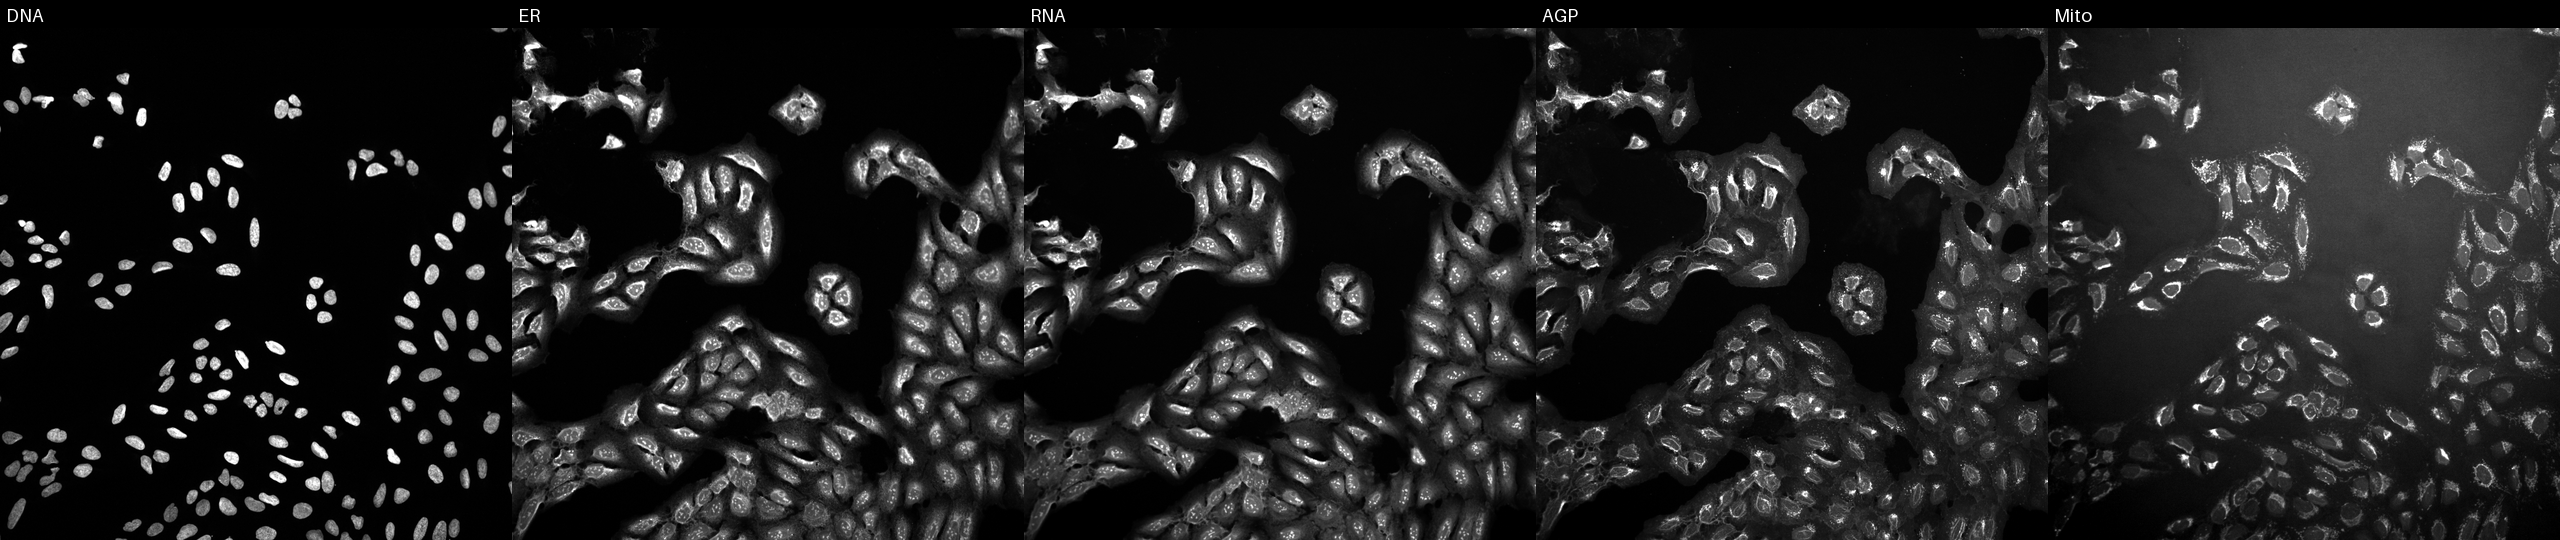
U2OS cells, Cell Painting assay, treated with a small-molecule compound (InChIKey JVCWPUFNLFSKFS-UHFFFAOYSA-N). The five panels, left to right, show DNA (nuclei); ER (endoplasmic reticulum); RNA (nucleoli and cytoplasmic RNA); AGP (actin cytoskeleton, Golgi, and plasma membrane); Mito (mitochondria). Each panel is percentile-stretched 16-bit fluorescence.